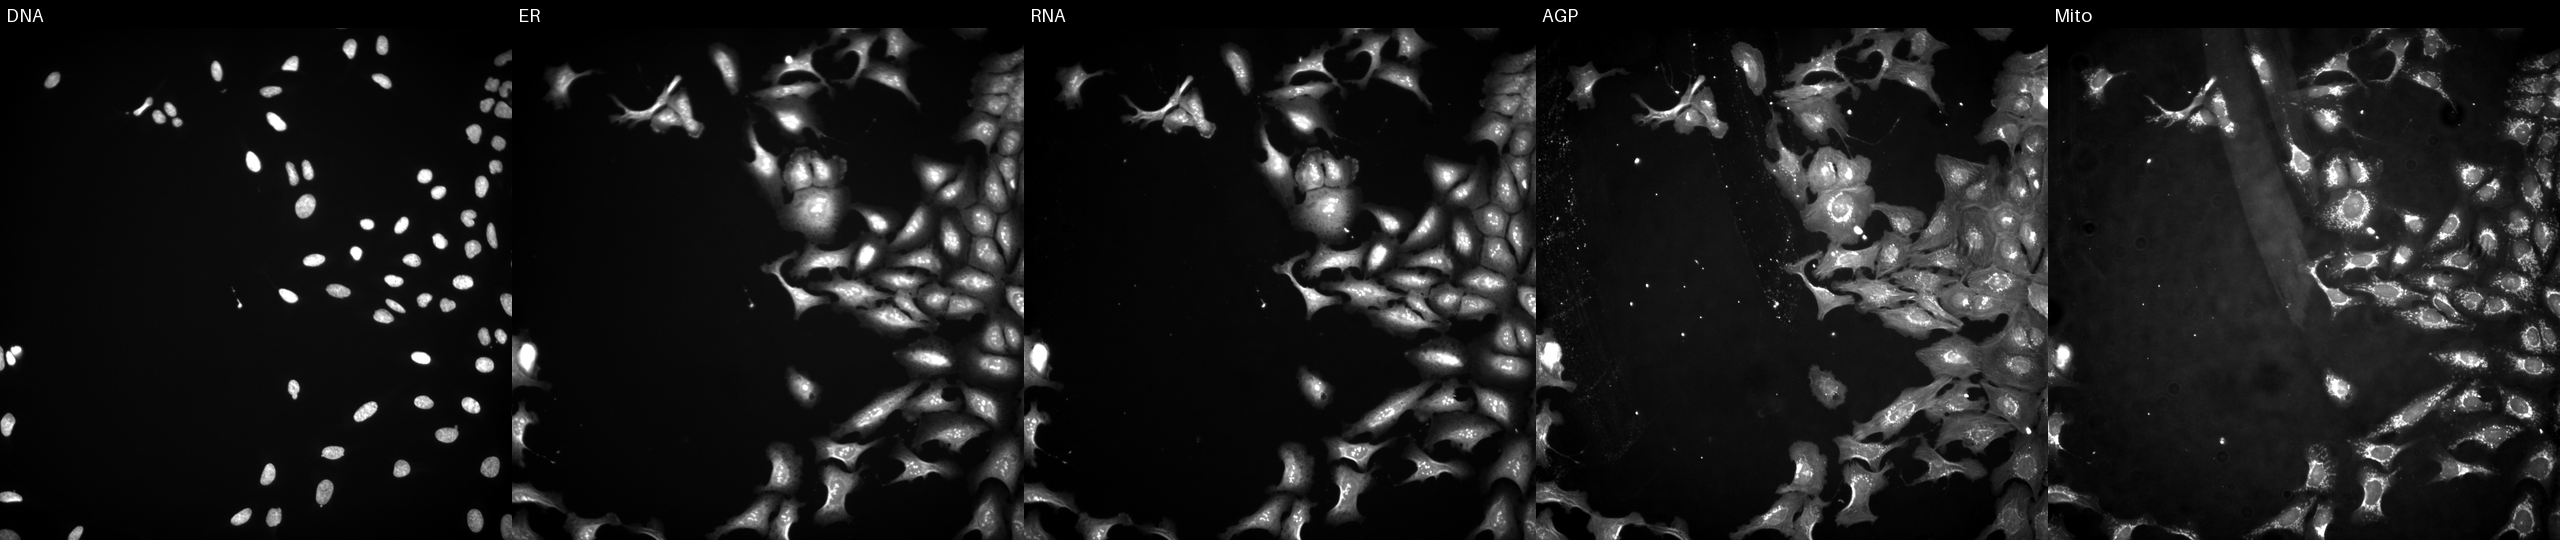
This image strip shows the five Cell Painting channels for a single field of U2OS cells untreated (empty-well control). From left to right: DNA, ER, RNA, AGP, and Mito. Source 4, plate BR00117035, well P24.